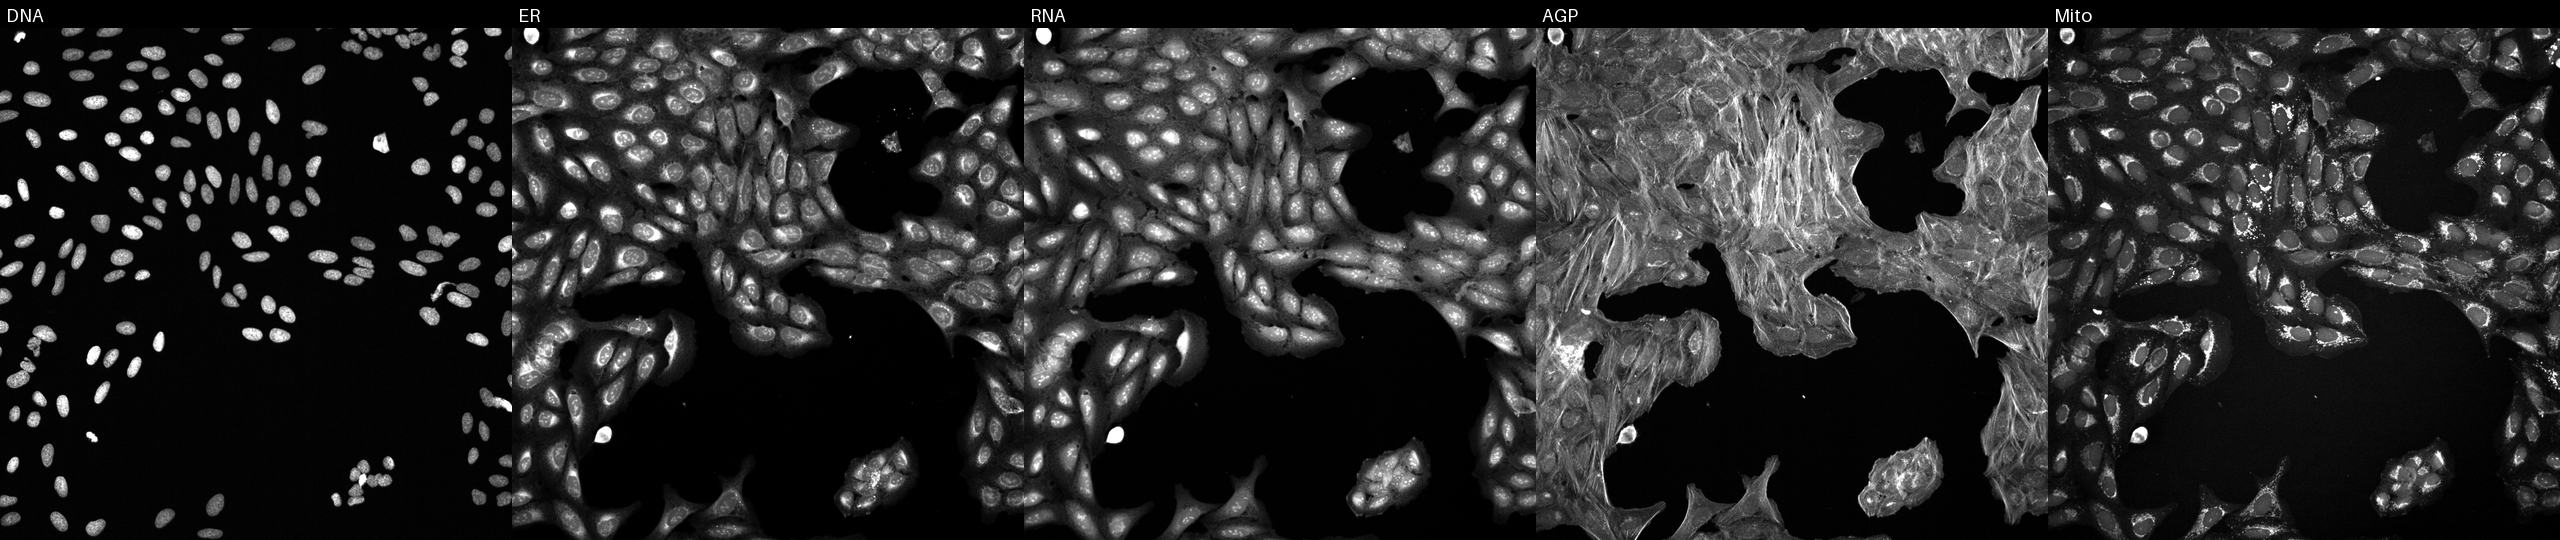
U2OS cells, Cell Painting assay, treated with a small-molecule compound. Panels show, left to right, Hoechst 33342, concanavalin A, SYTO 14, phalloidin and WGA, MitoTracker. Each panel is percentile-stretched 16-bit fluorescence.